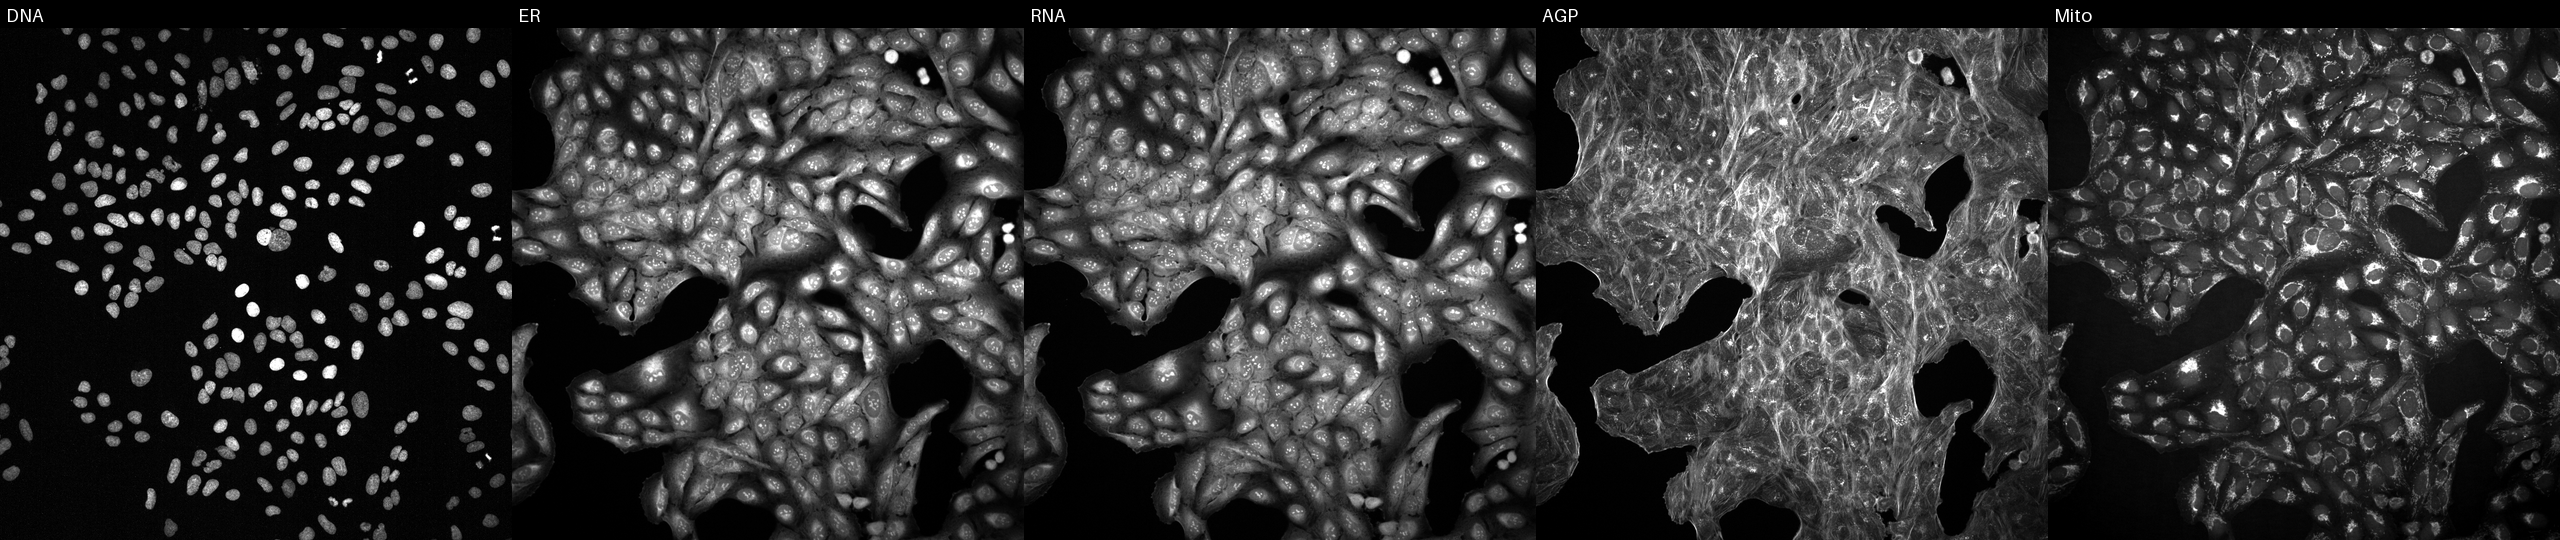
U2OS cells, Cell Painting assay, treated with a small-molecule compound (InChIKey LENZDBCJOHFCAS-UHFFFAOYSA-N) (JUMP id JCP2022_048928). Channels (left→right): Hoechst 33342, concanavalin A, SYTO 14, phalloidin and WGA, MitoTracker. Each panel is percentile-stretched 16-bit fluorescence.